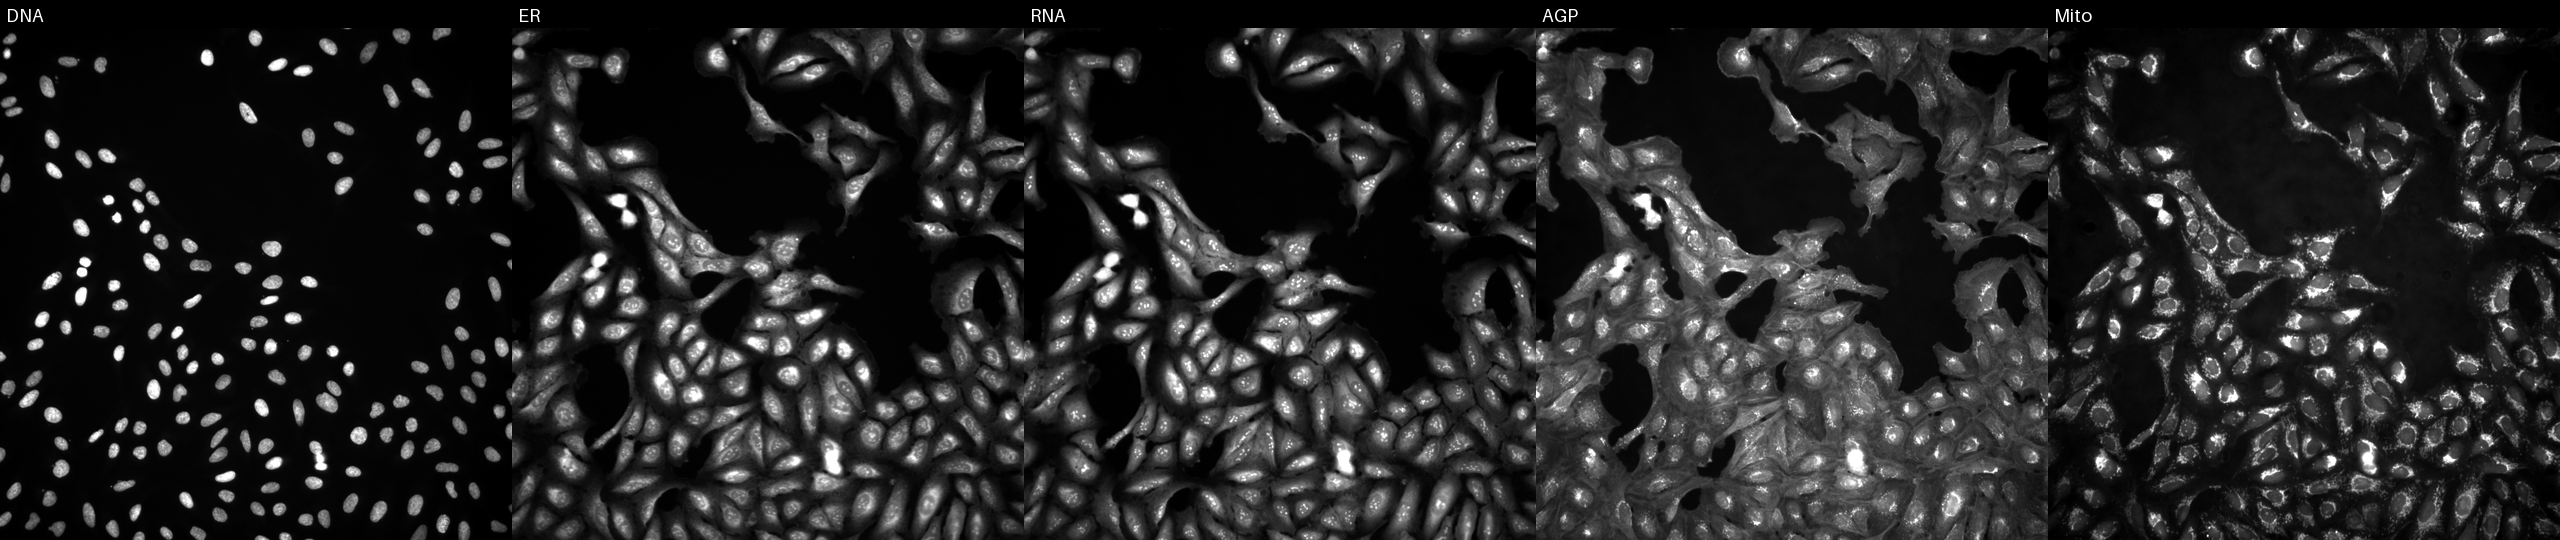
High-content fluorescence microscopy (Cell Painting). Cell line: U2OS. Perturbation: in an empty control well (no perturbation) (JUMP id JCP2022_999999). Panels show, left to right, DNA (nuclei); ER (endoplasmic reticulum); RNA (nucleoli and cytoplasmic RNA); AGP (actin cytoskeleton, Golgi, and plasma membrane); Mito (mitochondria). Source 4, plate BR00124793, well P11.